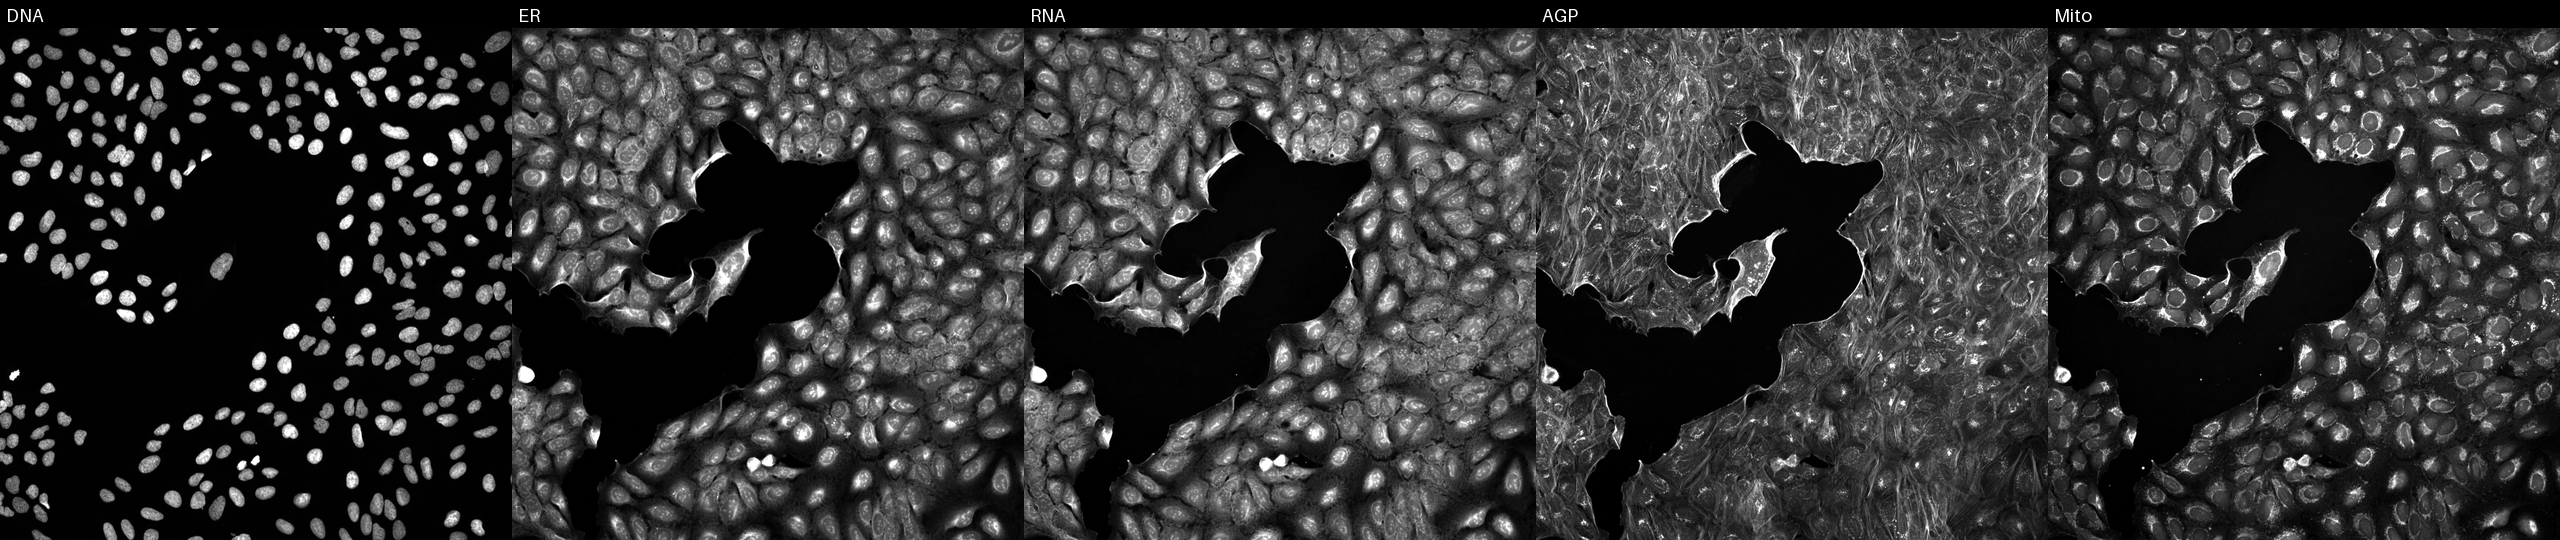
High-content fluorescence microscopy (Cell Painting). Cell line: U2OS. Perturbation: exposed to a small-molecule compound (JUMP id JCP2022_069285). Channels (left→right): DNA (nuclei); ER (endoplasmic reticulum); RNA (nucleoli and cytoplasmic RNA); AGP (actin cytoskeleton, Golgi, and plasma membrane); Mito (mitochondria).